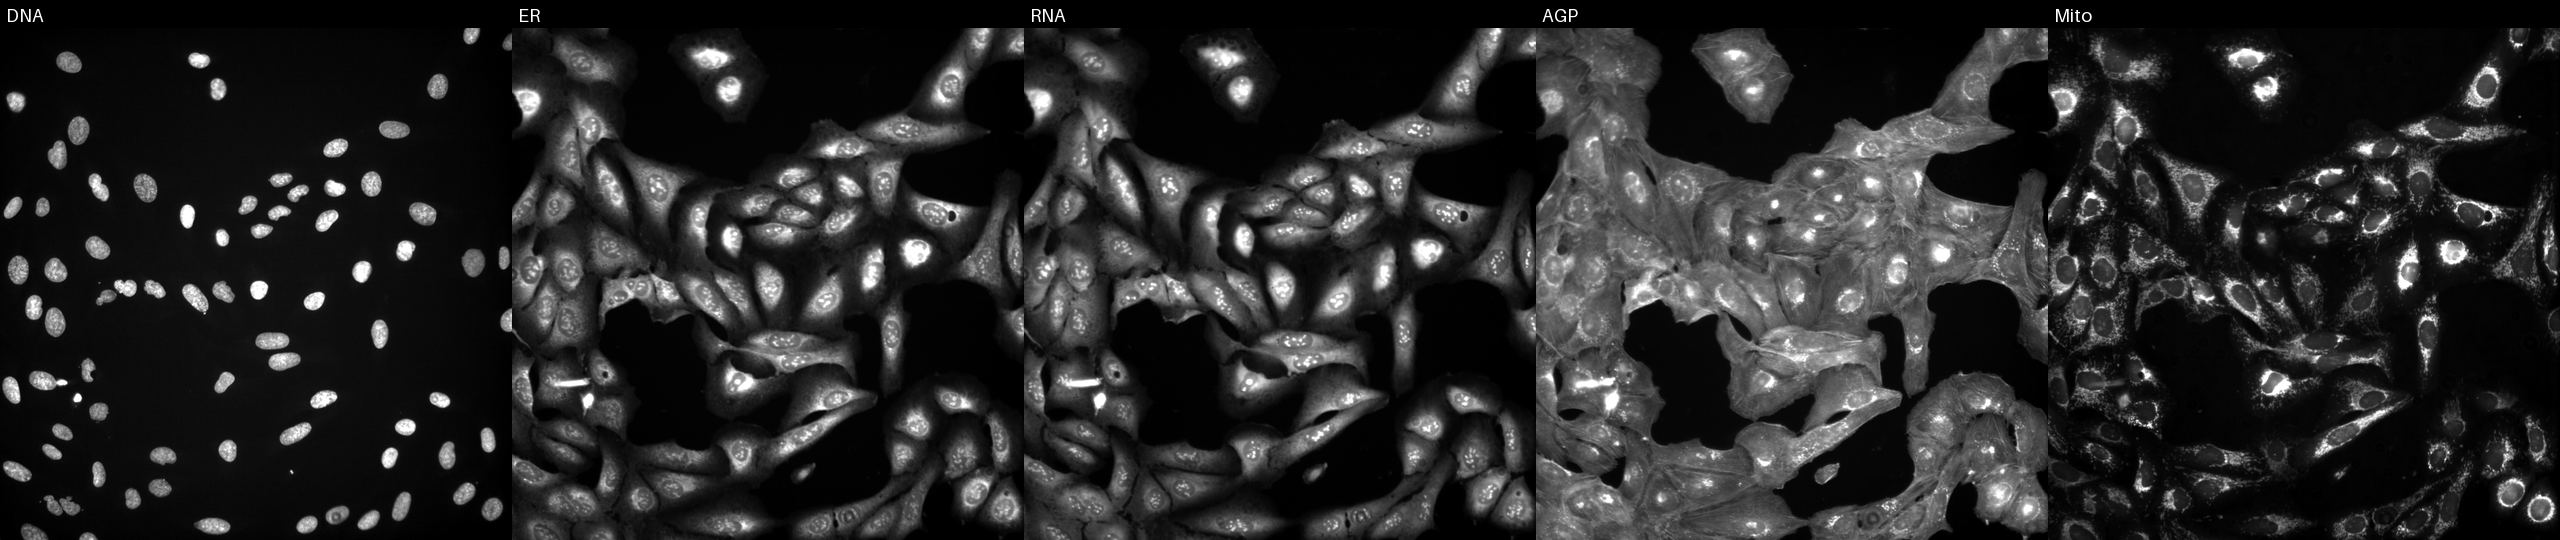
The five panels, left to right, show DNA (nuclei); ER (endoplasmic reticulum); RNA (nucleoli and cytoplasmic RNA); AGP (actin cytoskeleton, Golgi, and plasma membrane); Mito (mitochondria). U2OS osteosarcoma cells treated with a small-molecule compound (InChIKey CAOWNCTTWGSKDO-UHFFFAOYSA-N). Cell Painting assay, JUMP-CP dataset.